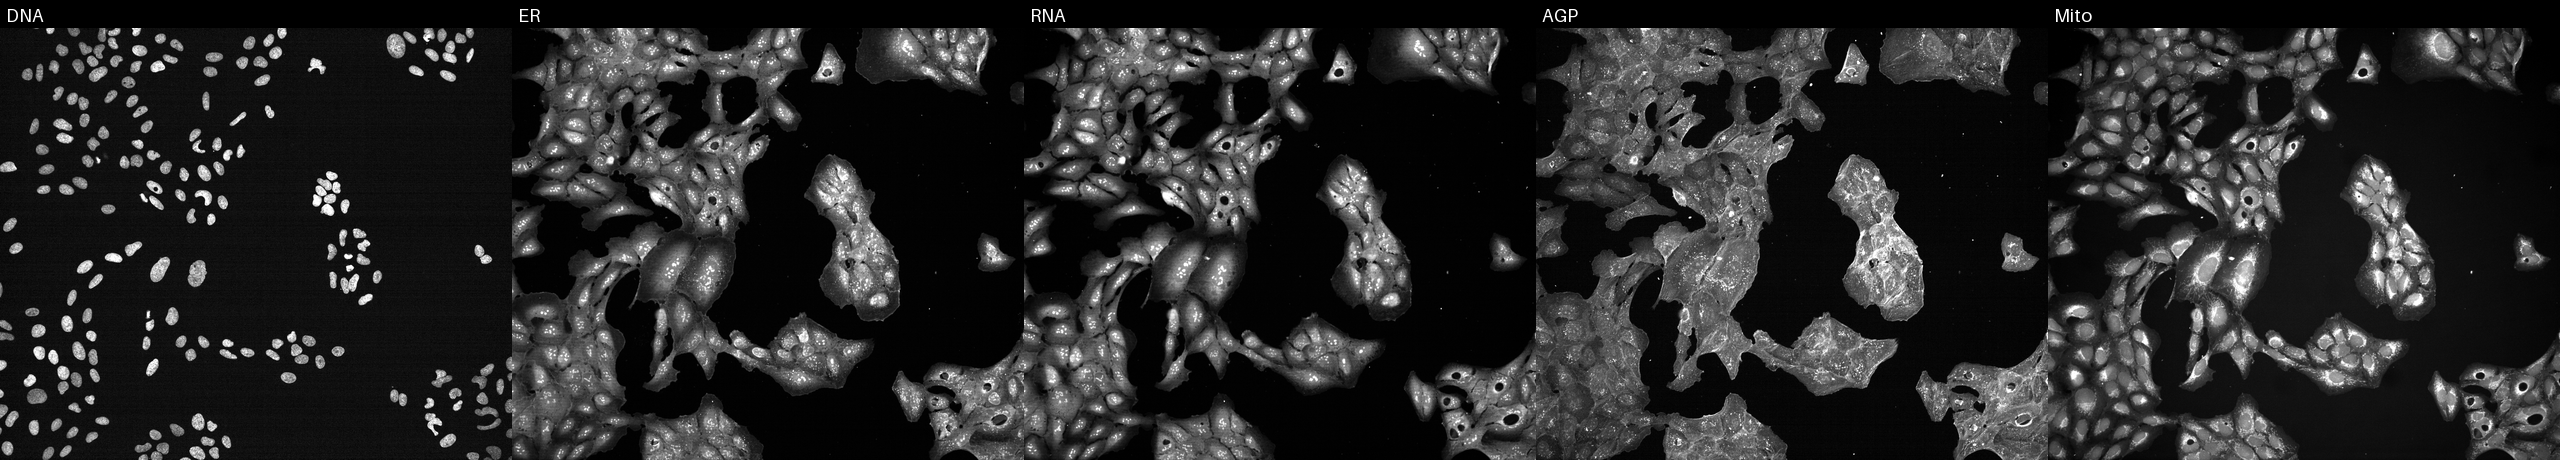
JUMP Cell Painting — TARGET2 plate. U2OS cells treated with a small-molecule compound (InChIKey XRKYMMUGXMWDAO-UHFFFAOYSA-N). The five panels, left to right, show Hoechst 33342, concanavalin A, SYTO 14, phalloidin and WGA, MitoTracker.